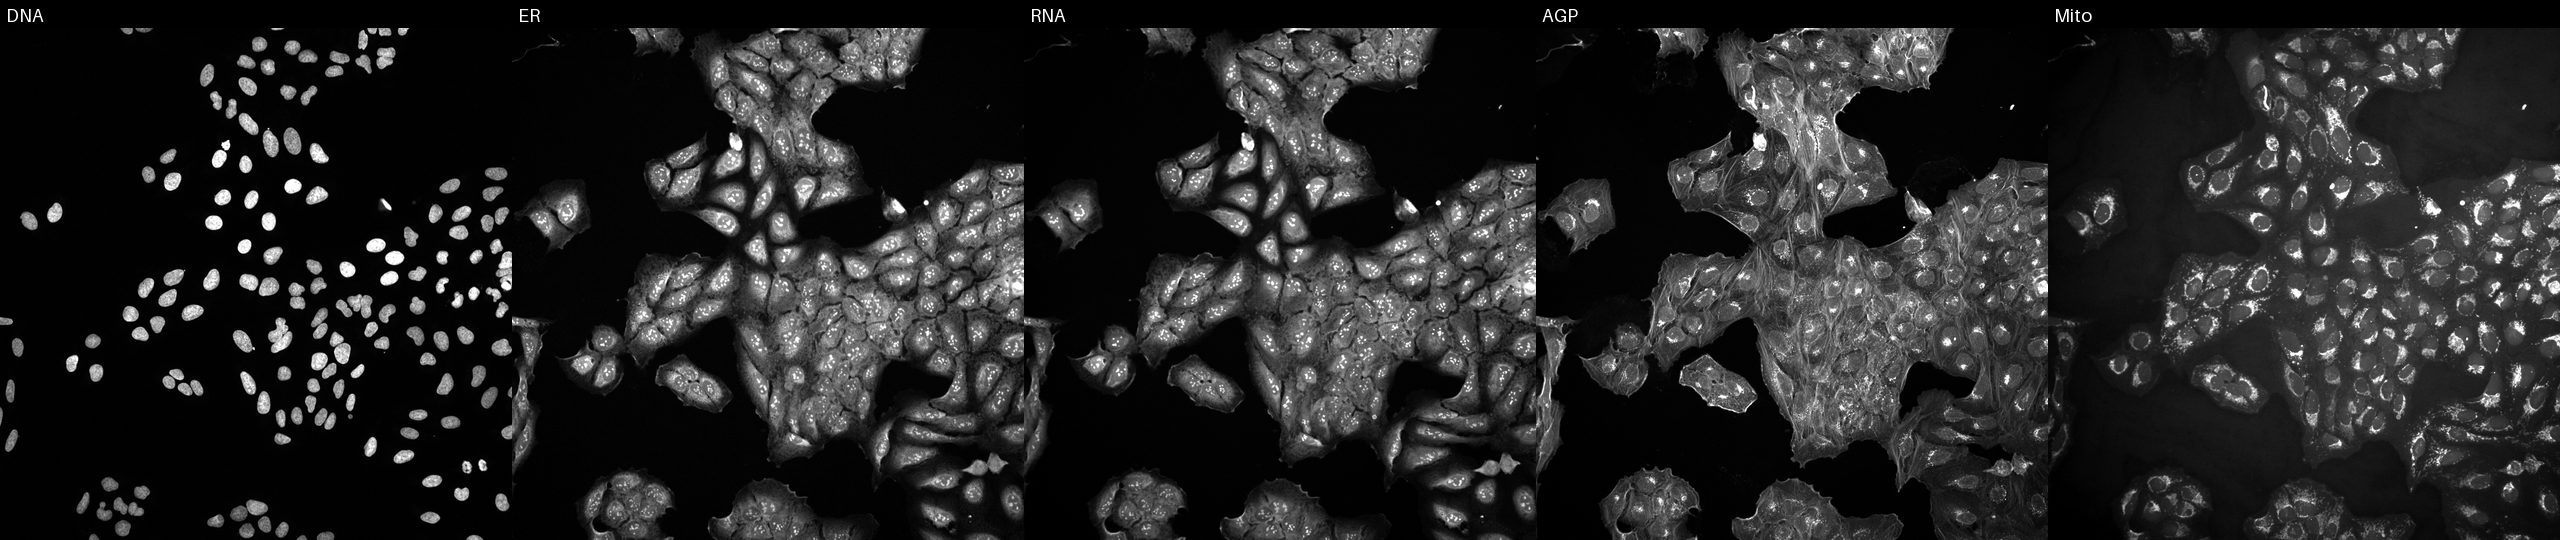
This image strip shows the five Cell Painting channels for a single field of U2OS cells in an empty control well (no perturbation) (JUMP id JCP2022_999999). From left to right: DNA, ER, RNA, AGP, and Mito. Source 10, plate Dest210531-152149, well M05.